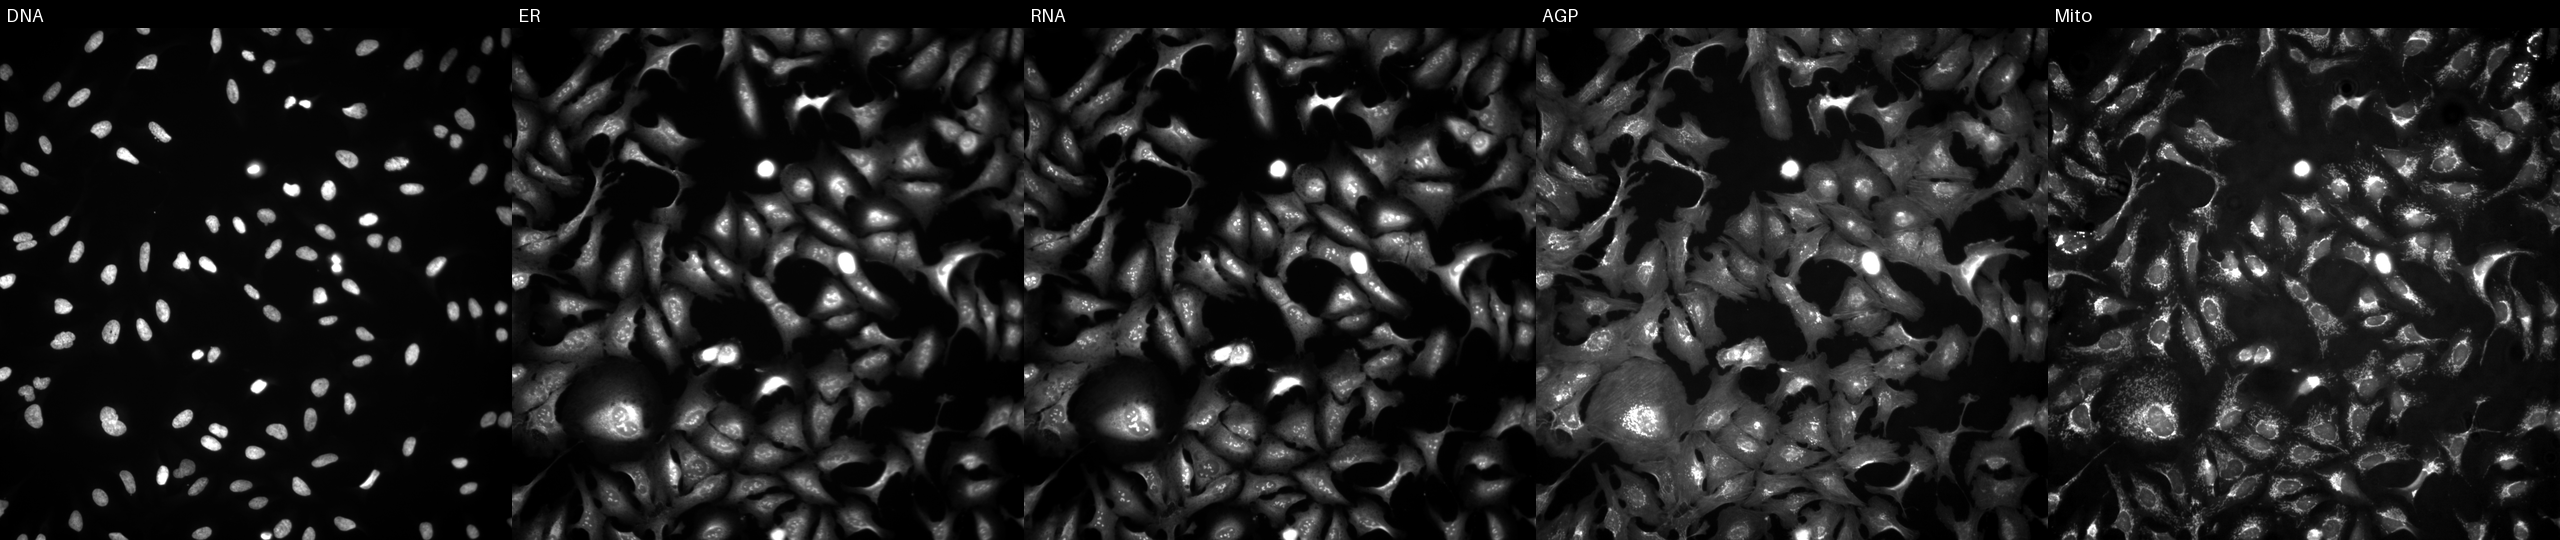
This image strip shows the five Cell Painting channels for a single field of U2OS cells overexpressing OBI1 via ORF transduction. Channels (left→right): DNA (nuclei); ER (endoplasmic reticulum); RNA (nucleoli and cytoplasmic RNA); AGP (actin cytoskeleton, Golgi, and plasma membrane); Mito (mitochondria).